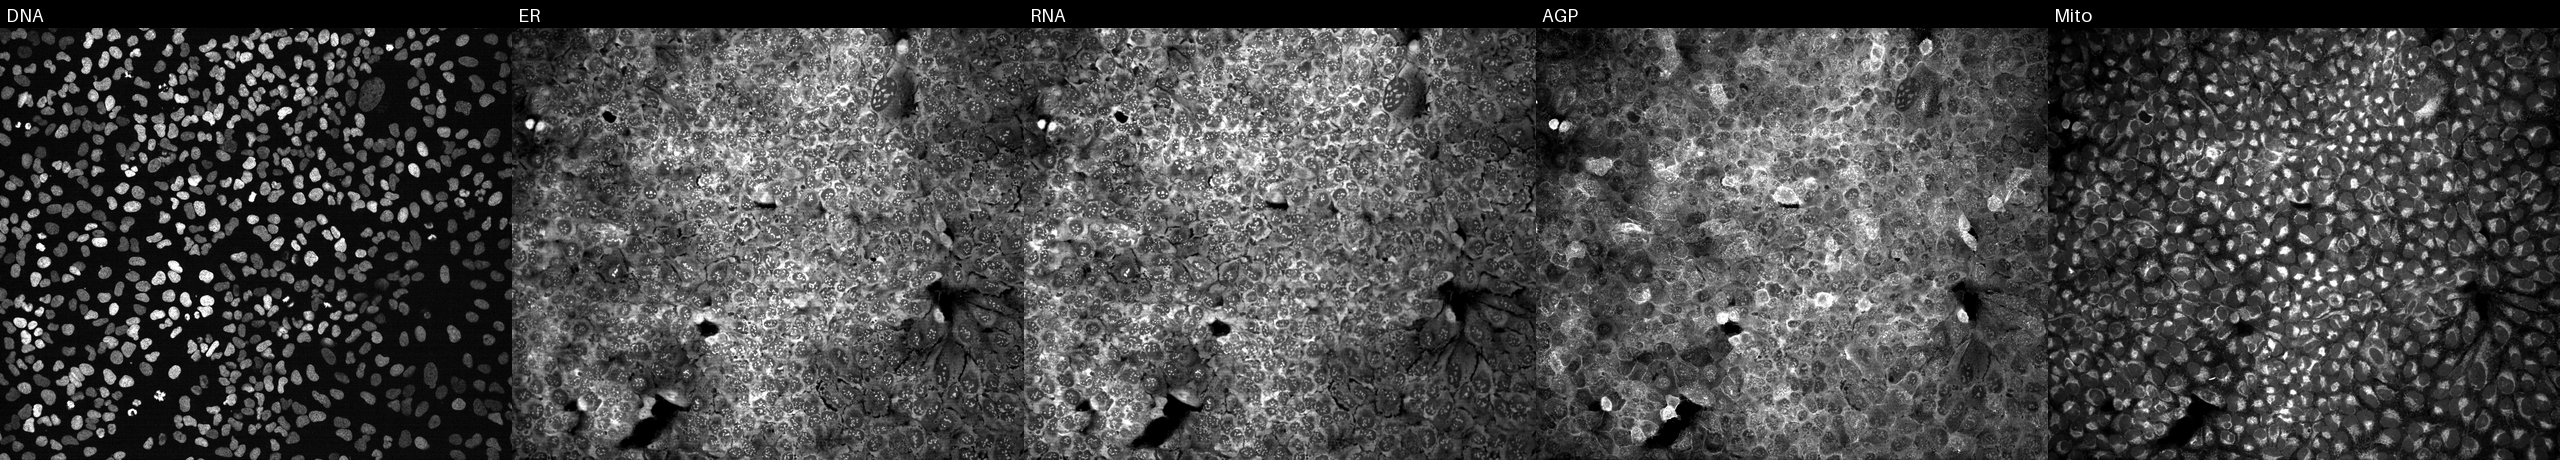
U2OS cells, Cell Painting assay, with no CRISPR guide (negative control). From left to right: DNA, ER, RNA, AGP, and Mito. Each panel is percentile-stretched 16-bit fluorescence.